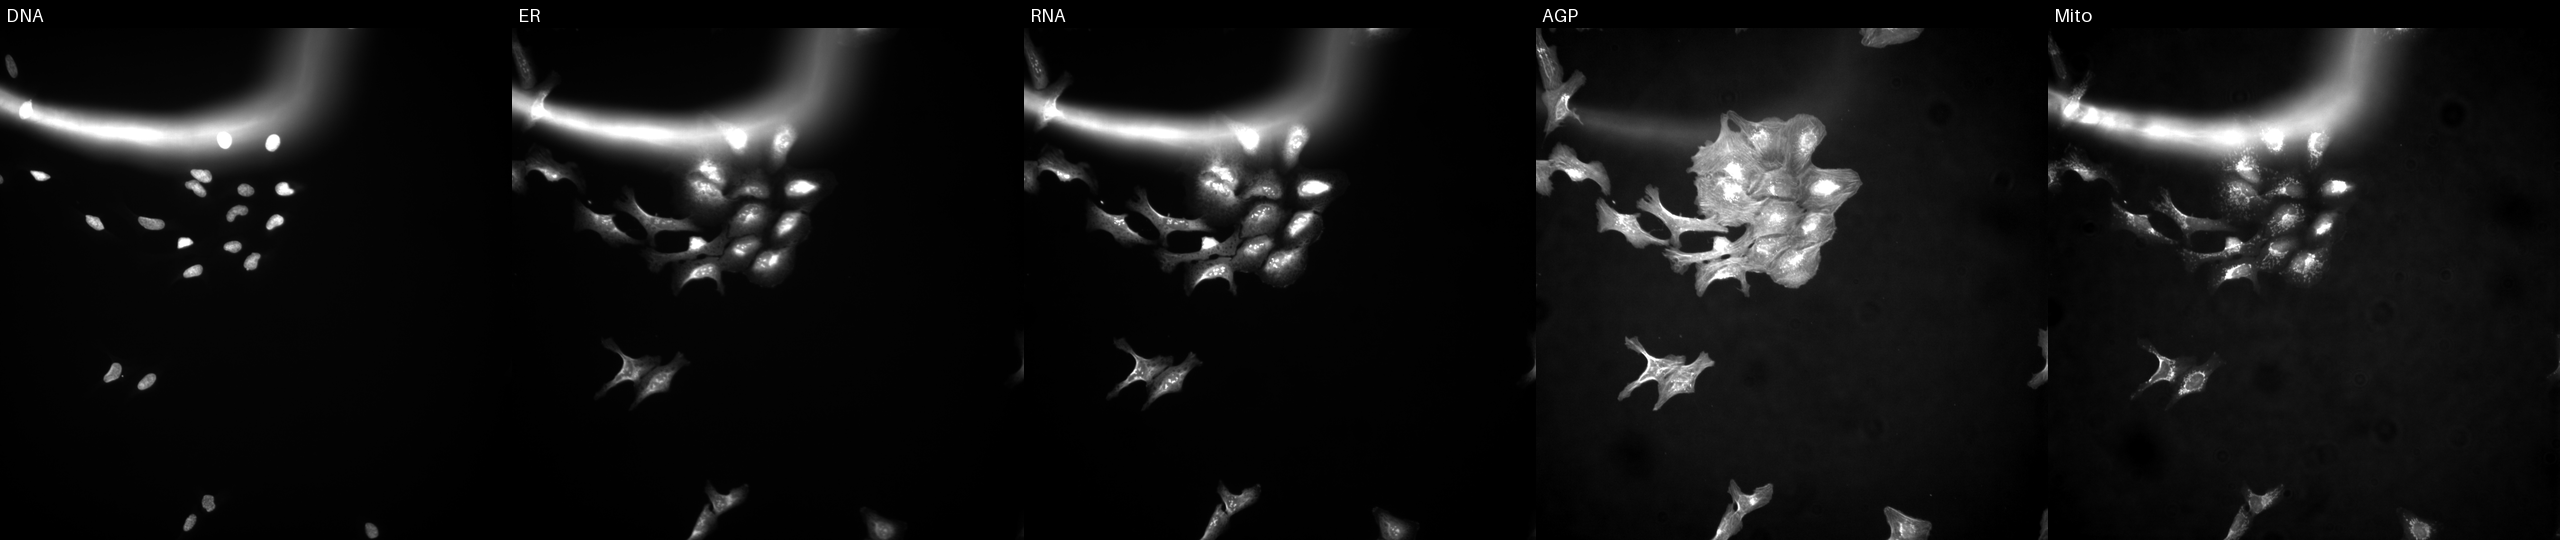
U2OS cells, Cell Painting assay, transduced with an ORF construct for COPB1 (JUMP id JCP2022_905628). The five panels, left to right, show Hoechst 33342, concanavalin A, SYTO 14, phalloidin and WGA, MitoTracker. Each panel is percentile-stretched 16-bit fluorescence.